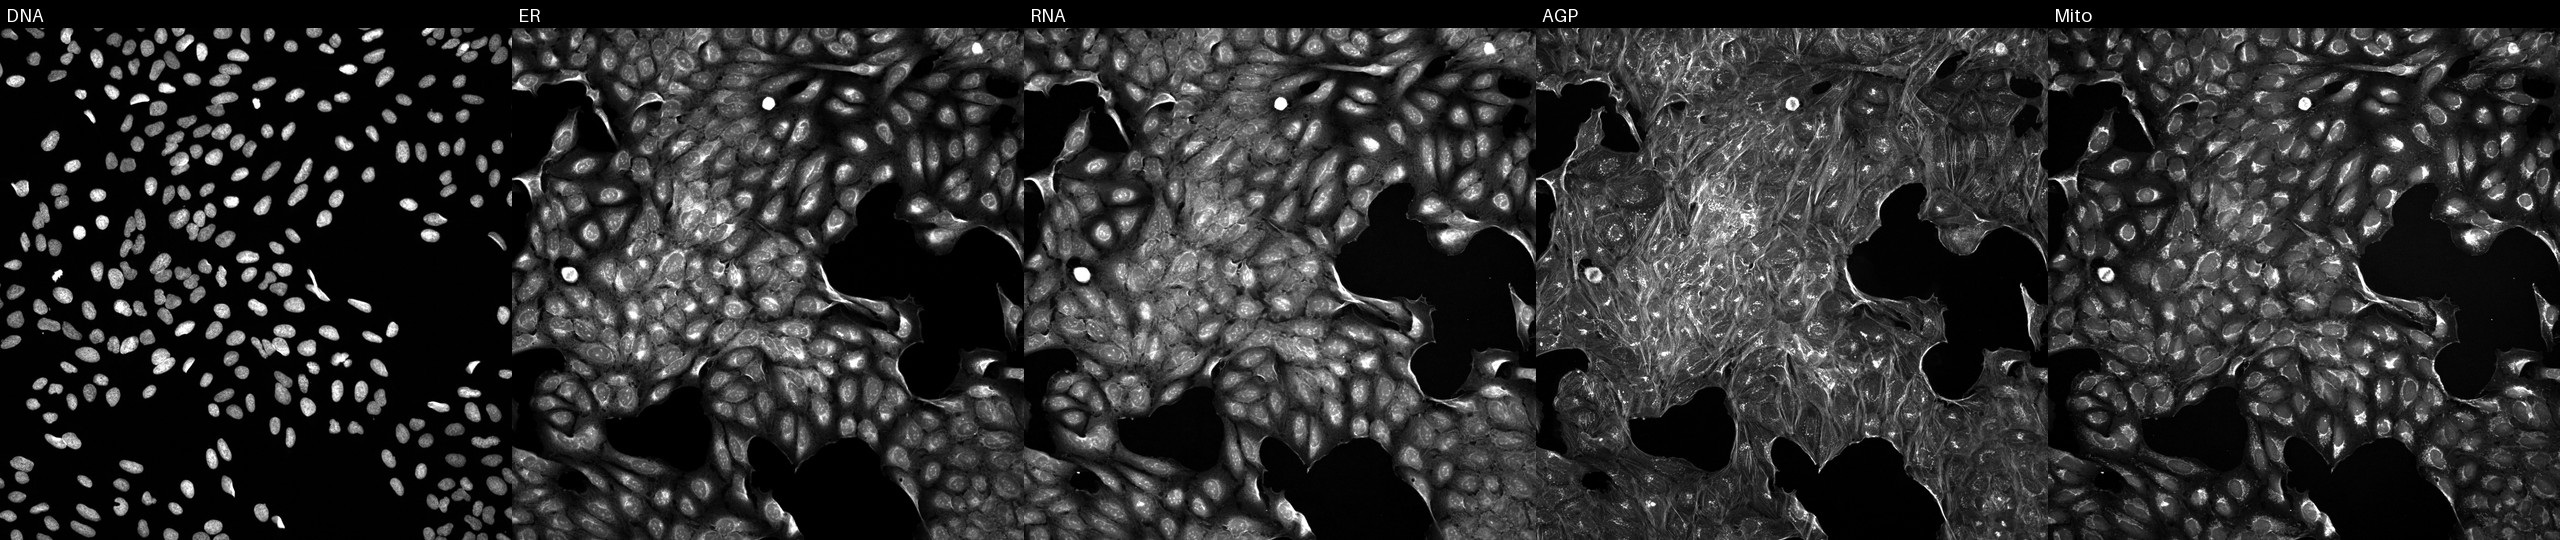
High-content fluorescence microscopy (Cell Painting). Cell line: U2OS. Perturbation: exposed to a small-molecule compound. Channels (left→right): Hoechst 33342, concanavalin A, SYTO 14, phalloidin and WGA, MitoTracker. Source 5, plate ACPJUM012, well I06.